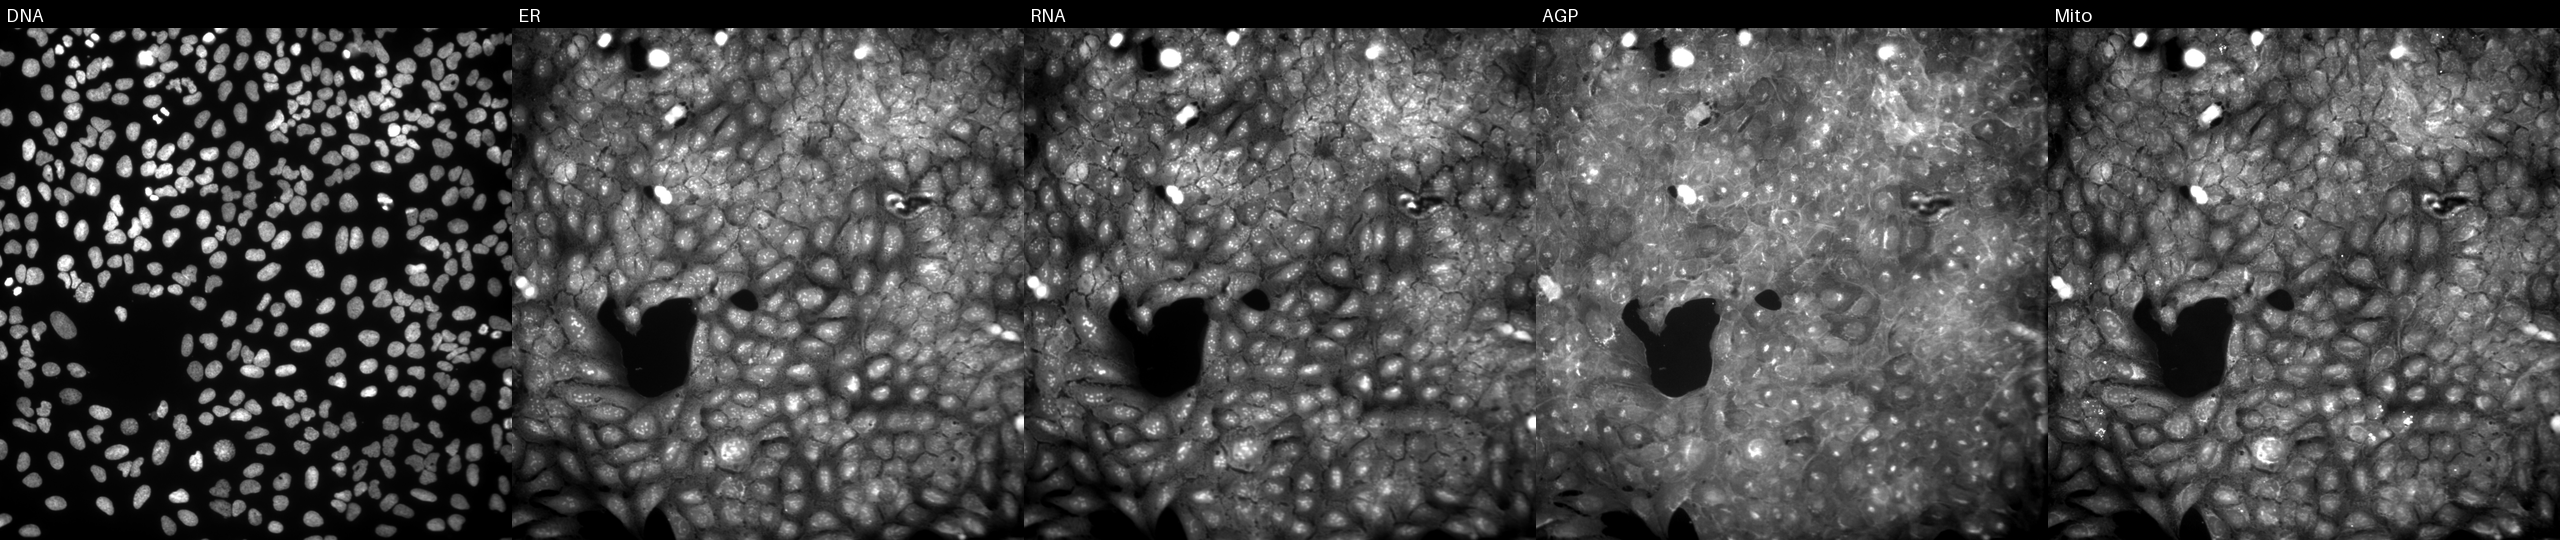
This image strip shows the five Cell Painting channels for a single field of U2OS cells perturbed with a small-molecule compound (InChIKey IXLBXRJLVSNXEY-UHFFFAOYSA-N). Panels show, left to right, DNA (nuclei); ER (endoplasmic reticulum); RNA (nucleoli and cytoplasmic RNA); AGP (actin cytoskeleton, Golgi, and plasma membrane); Mito (mitochondria).